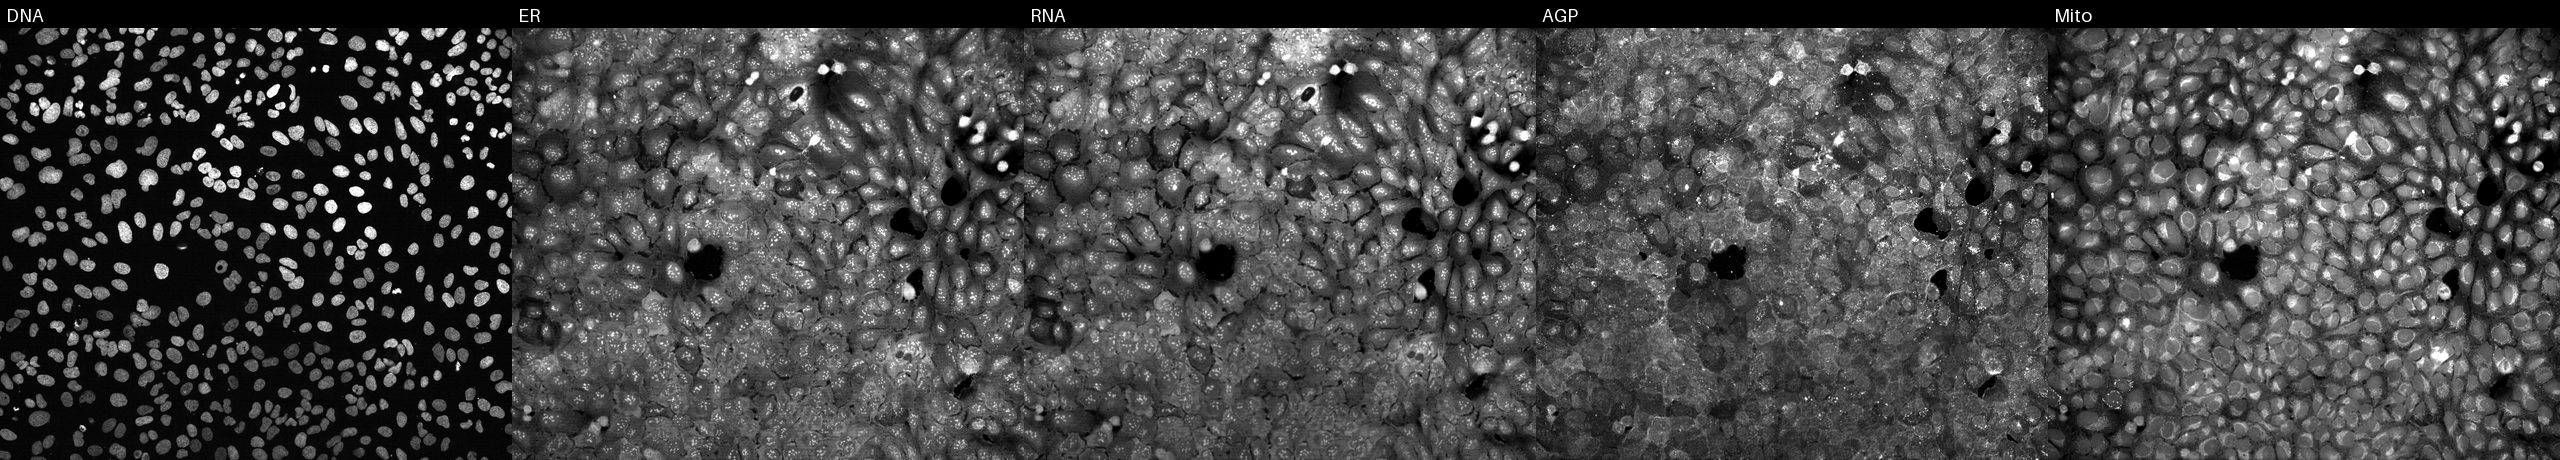
This image strip shows the five Cell Painting channels for a single field of U2OS cells with PTCH1 knocked out by CRISPR (JUMP id JCP2022_805637). Panels show, left to right, DNA, ER, RNA, AGP, and Mito. Source 13, plate CP-CC9-R1-01, well H06.